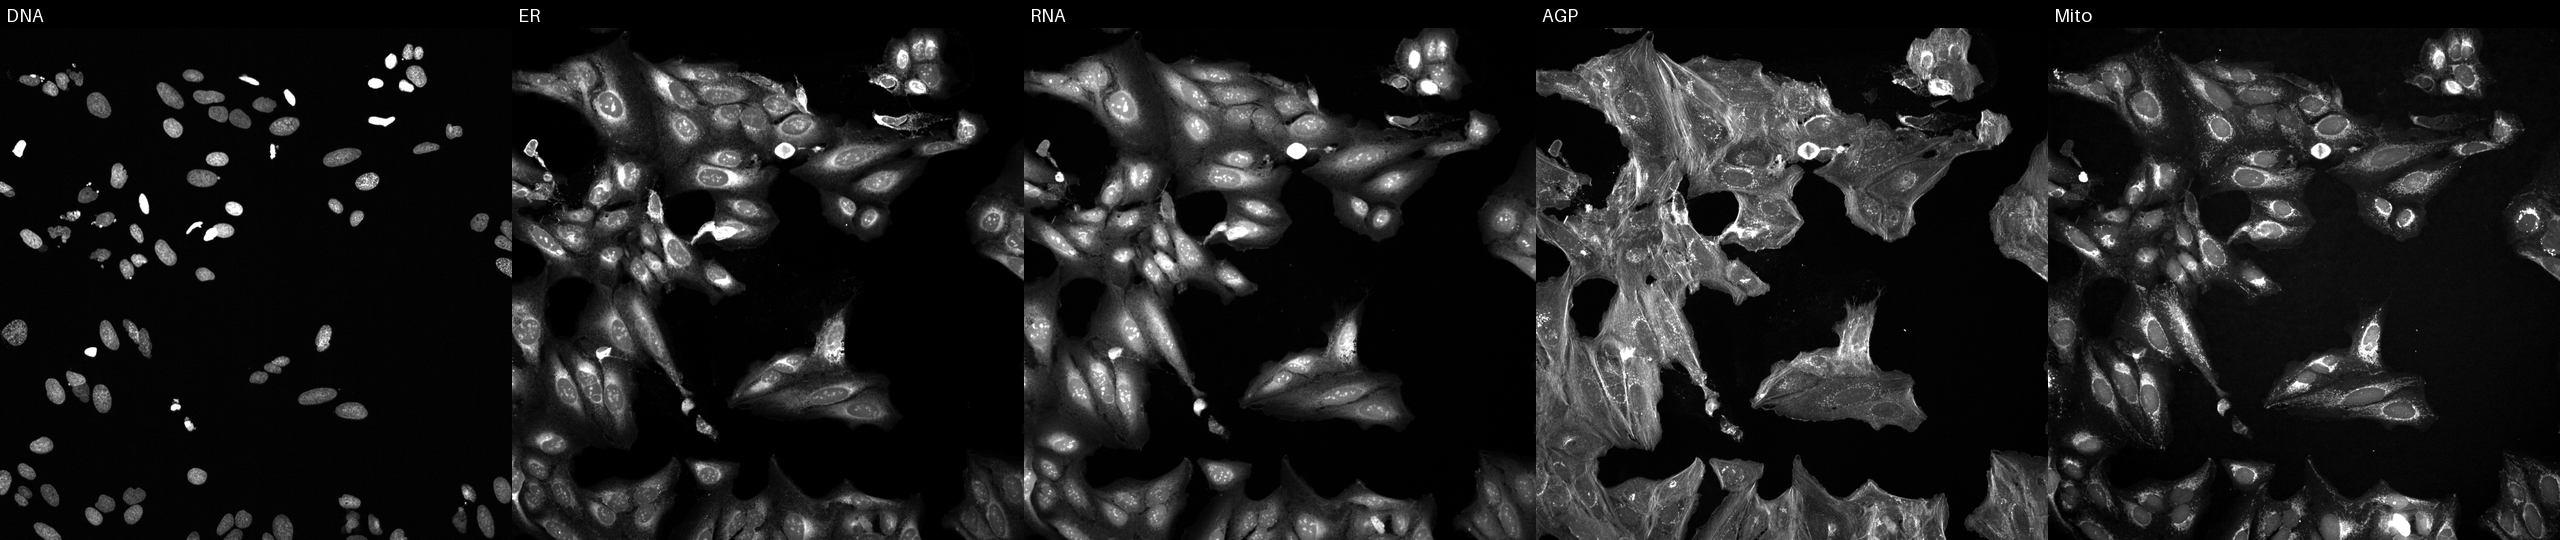
This image strip shows the five Cell Painting channels for a single field of U2OS cells exposed to a small-molecule compound (InChIKey RAMROQQYRRQPDL-UHFFFAOYSA-N) [SMILES: CC(C)C(CO)N=c1[nH]c(=Nc2cc(N)cc(Cl)c2)c2ncn(C(C)C)c2[nH]1]. From left to right: DNA (nuclei); ER (endoplasmic reticulum); RNA (nucleoli and cytoplasmic RNA); AGP (actin cytoskeleton, Golgi, and plasma membrane); Mito (mitochondria). Source 6, plate 110000294901, well C22.